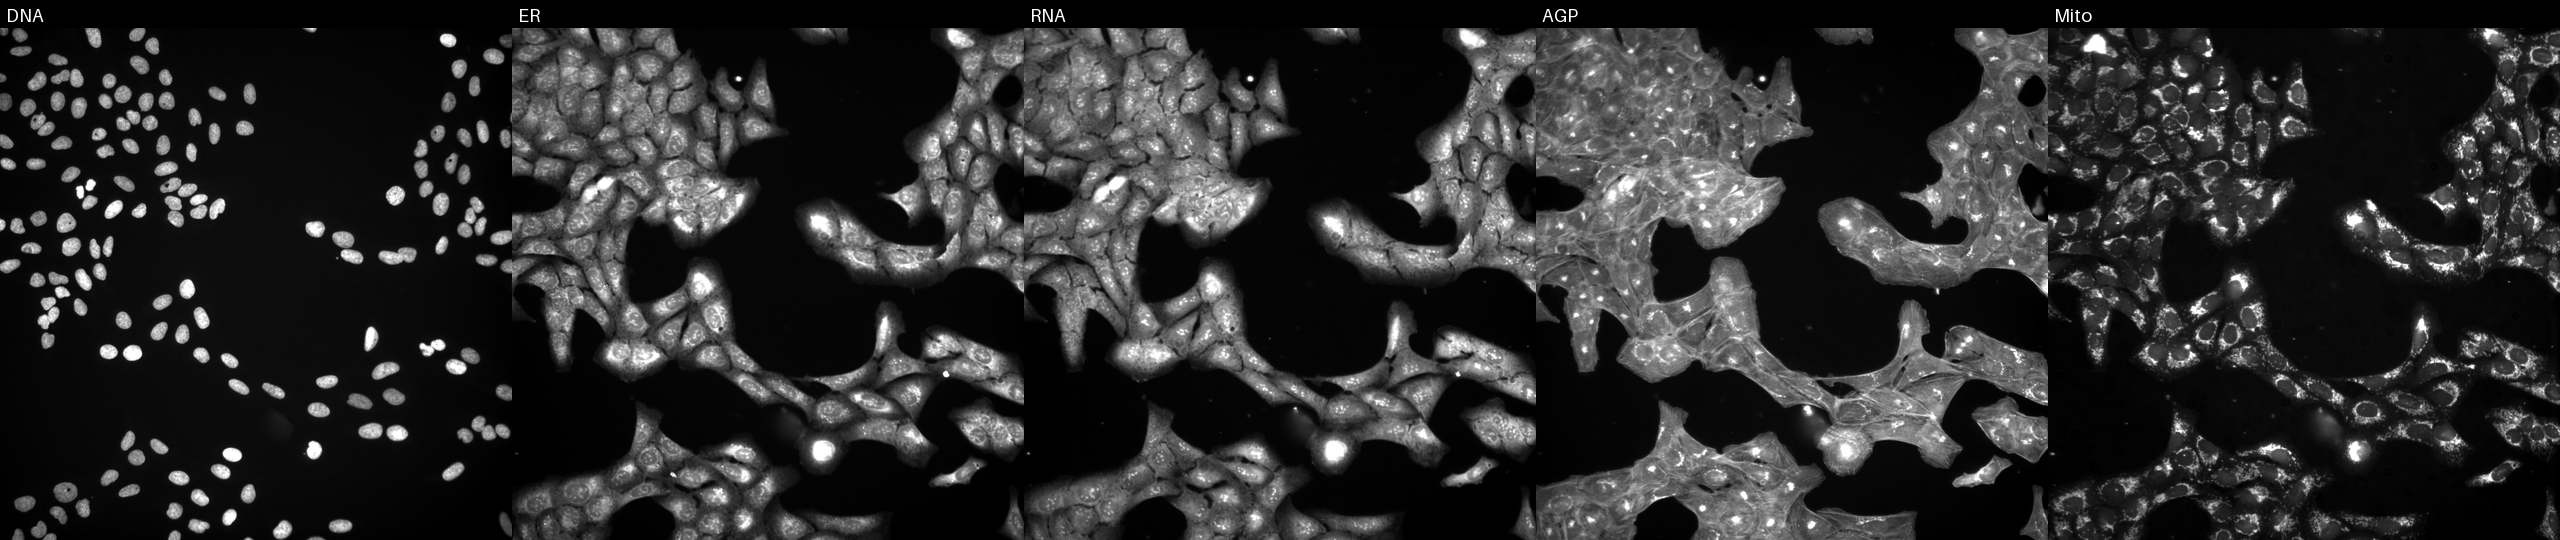
JUMP Cell Painting — COMPOUND plate. U2OS cells treated with a small-molecule compound (InChIKey OABITYYYJTZDBK-UHFFFAOYSA-N) (JUMP id JCP2022_062473). Panels show, left to right, DNA, ER, RNA, AGP, and Mito.